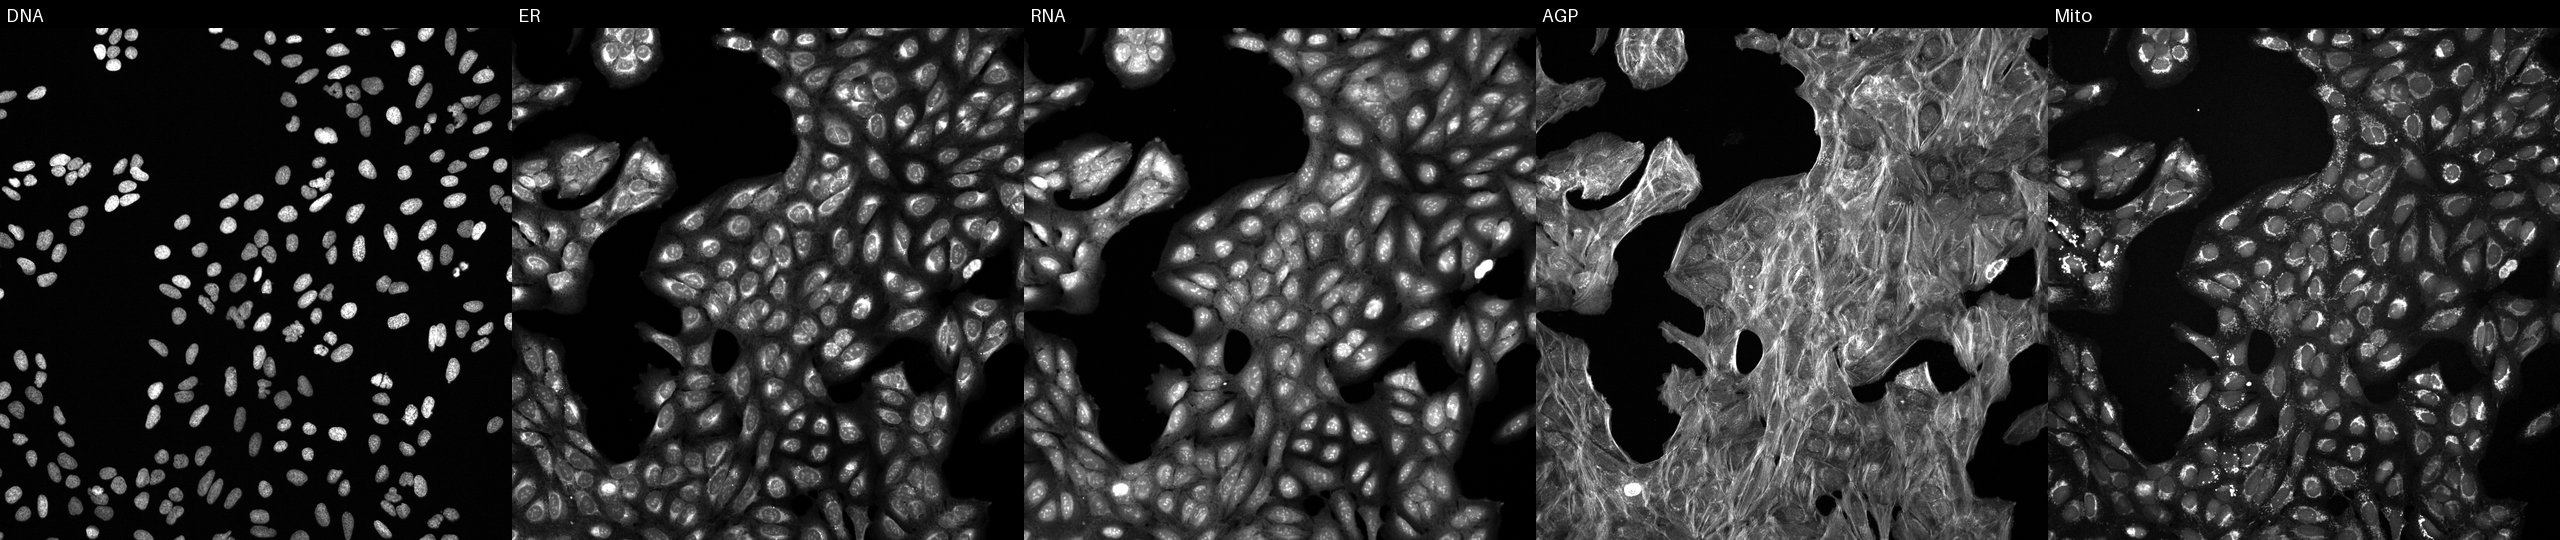
From left to right: DNA (nuclei); ER (endoplasmic reticulum); RNA (nucleoli and cytoplasmic RNA); AGP (actin cytoskeleton, Golgi, and plasma membrane); Mito (mitochondria). U2OS osteosarcoma cells perturbed with a small-molecule compound (InChIKey ZDXPYRJPNDTMRX-UHFFFAOYSA-N) (JUMP id JCP2022_112702). Cell Painting assay, JUMP-CP dataset. Source 6, plate 110000293093, well G22.